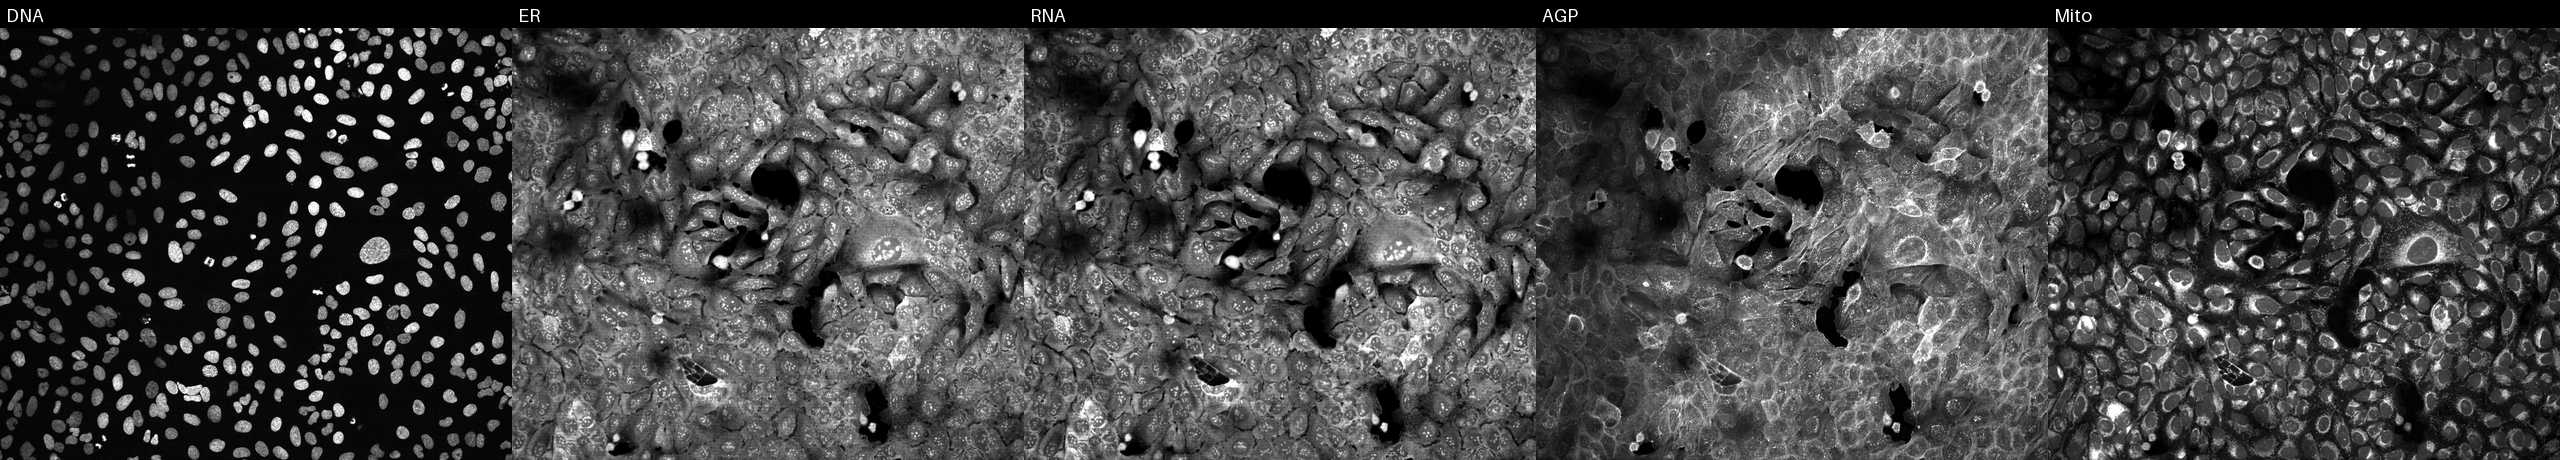
High-content fluorescence microscopy (Cell Painting). Cell line: U2OS. Perturbation: treated with quinidine (positive-control compound). Panels show, left to right, DNA (nuclei); ER (endoplasmic reticulum); RNA (nucleoli and cytoplasmic RNA); AGP (actin cytoskeleton, Golgi, and plasma membrane); Mito (mitochondria). Source 13, plate CP-CC9-R6-19, well K24.